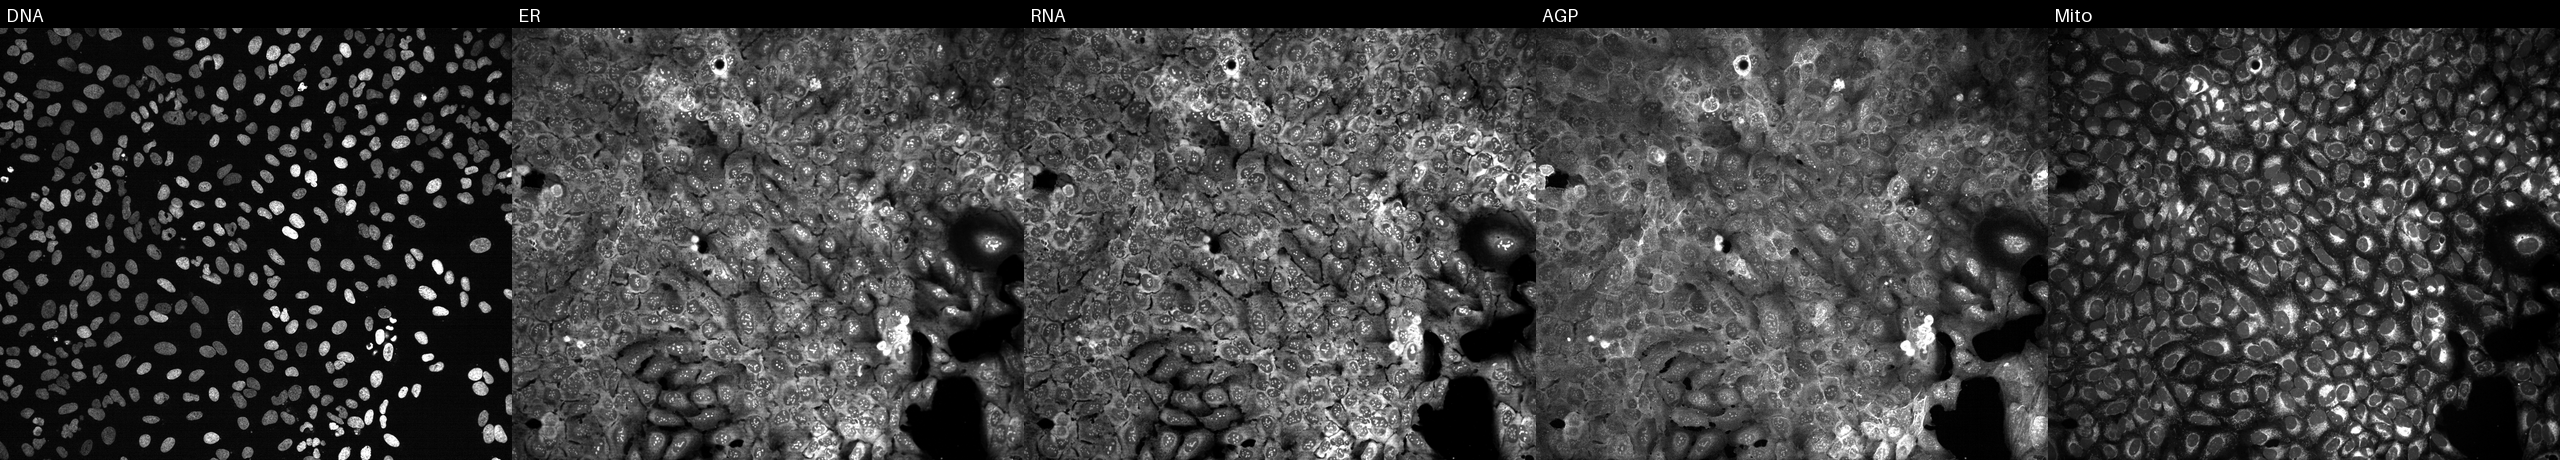
U2OS cells, Cell Painting assay, CRISPR-edited to disrupt VARS. Panels show, left to right, Hoechst 33342, concanavalin A, SYTO 14, phalloidin and WGA, MitoTracker. Each panel is percentile-stretched 16-bit fluorescence.